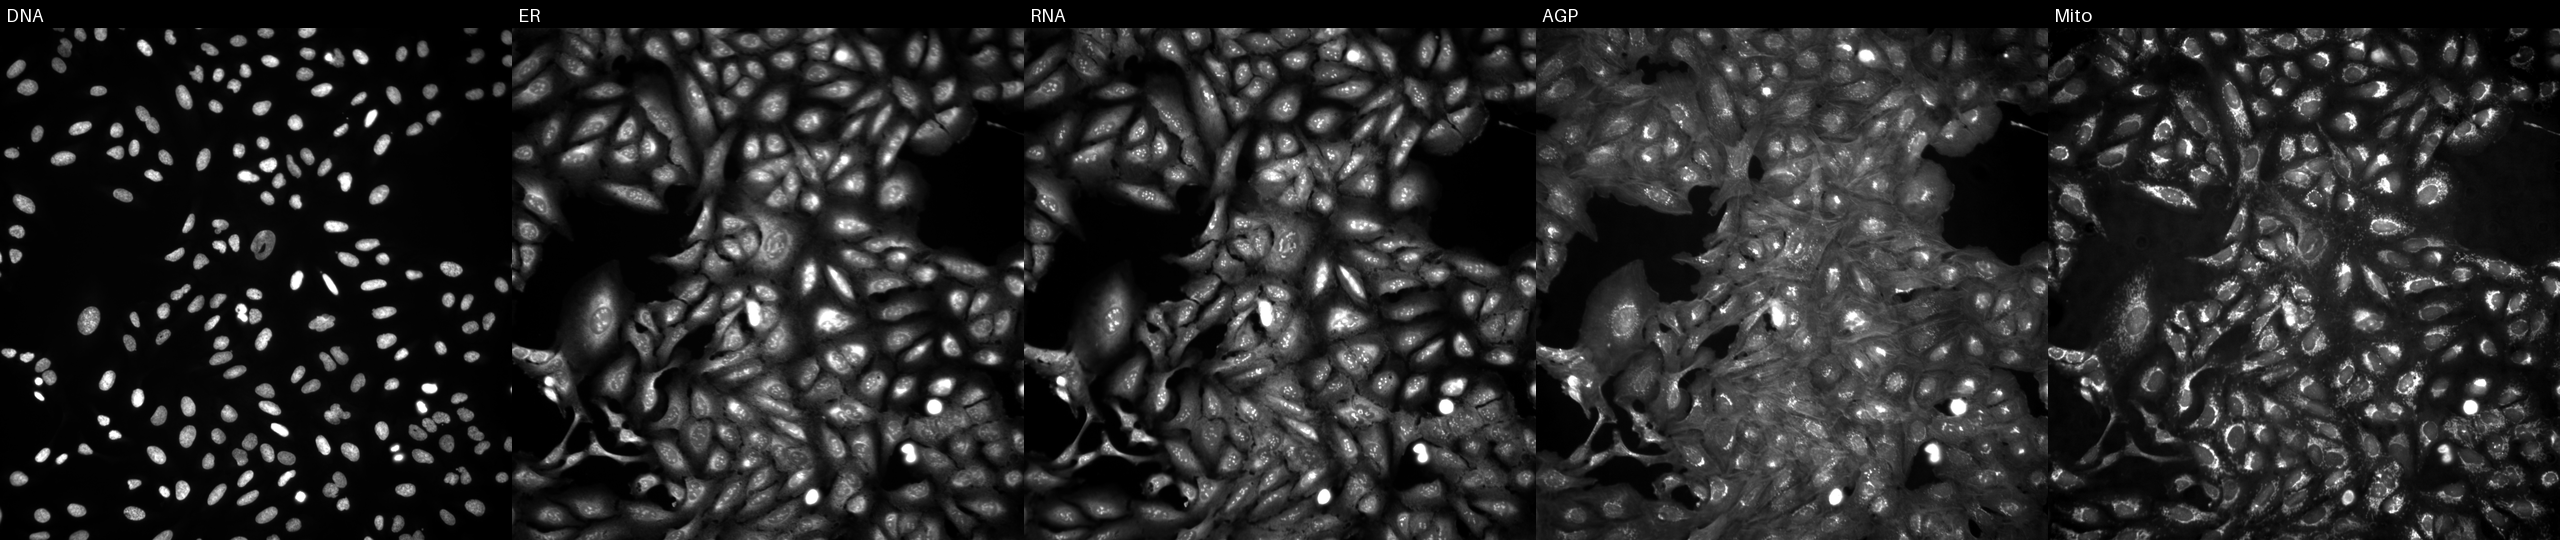
Channels (left→right): Hoechst 33342, concanavalin A, SYTO 14, phalloidin and WGA, MitoTracker. U2OS osteosarcoma cells untreated (empty-well control) (JUMP id JCP2022_999999). Cell Painting assay, JUMP-CP dataset.